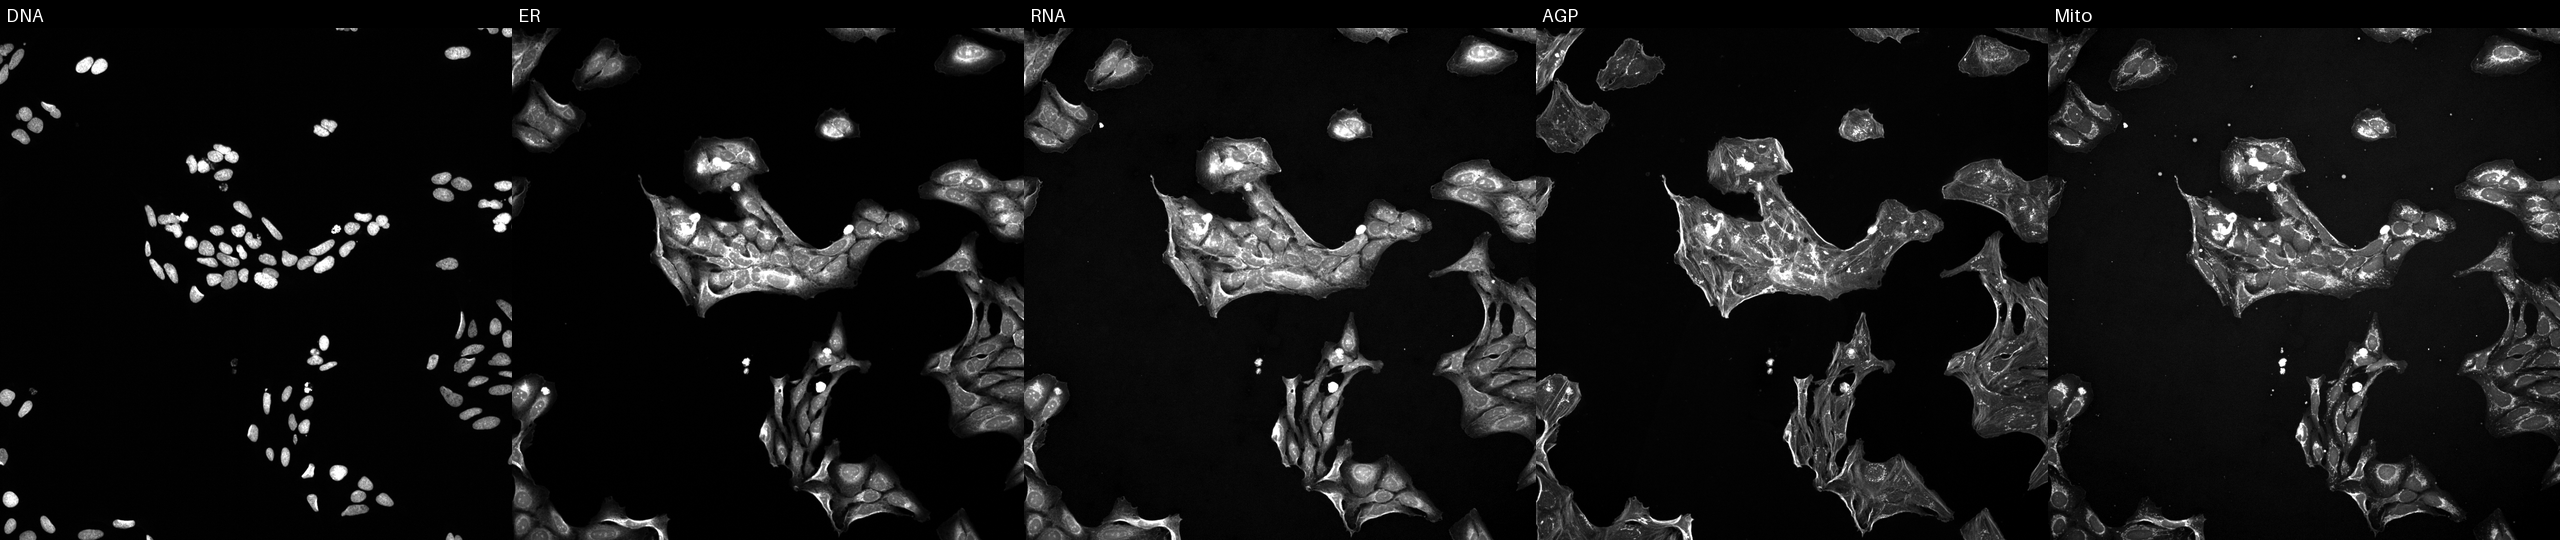
This image strip shows the five Cell Painting channels for a single field of U2OS cells exposed to a small-molecule compound (InChIKey ZWVZORIKUNOTCS-UHFFFAOYSA-N). Channels (left→right): Hoechst 33342, concanavalin A, SYTO 14, phalloidin and WGA, MitoTracker.